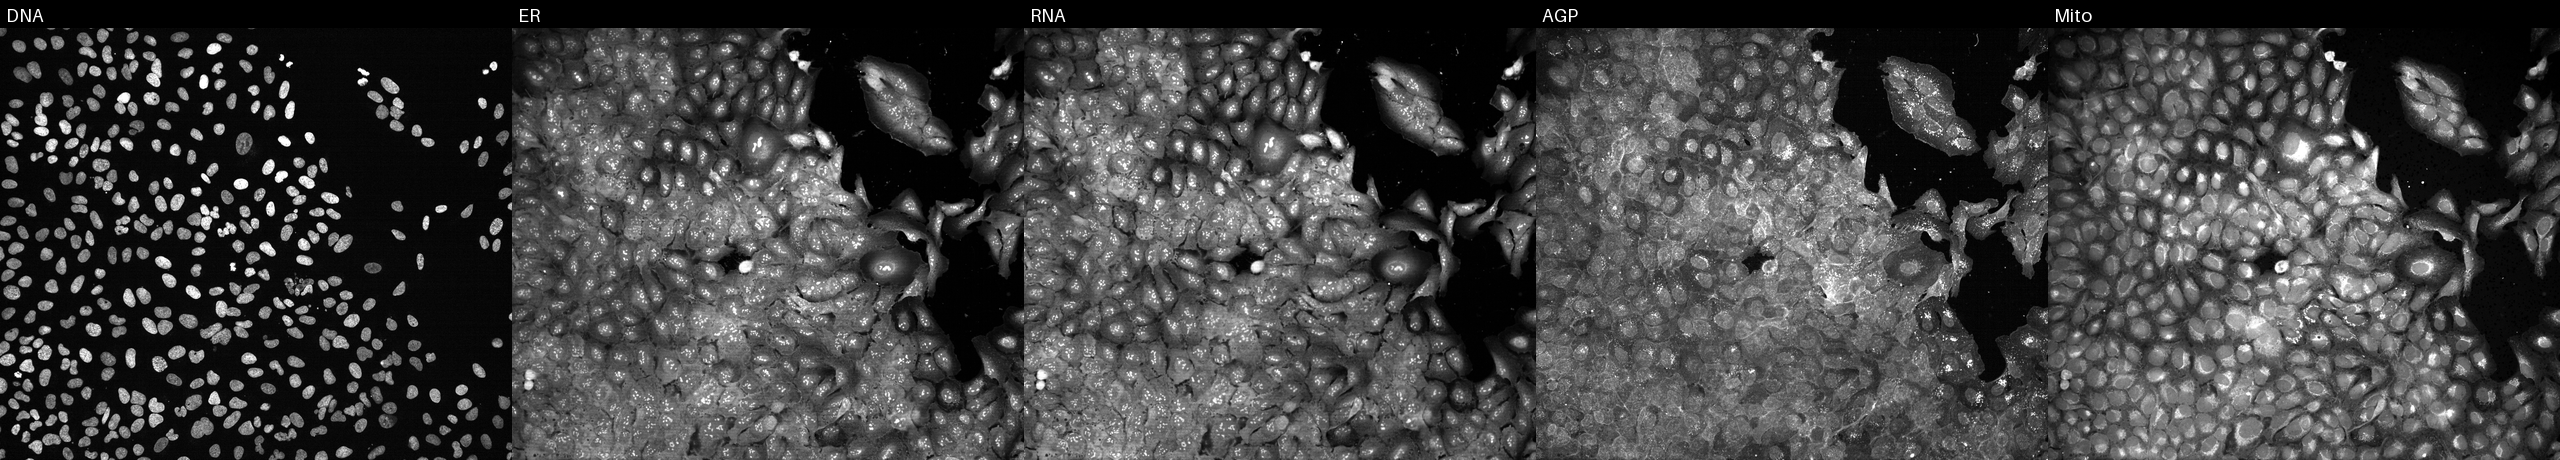
JUMP Cell Painting — CRISPR plate. U2OS cells with PLCG2 knocked out by CRISPR (JUMP id JCP2022_805251). Panels show, left to right, DNA (nuclei); ER (endoplasmic reticulum); RNA (nucleoli and cytoplasmic RNA); AGP (actin cytoskeleton, Golgi, and plasma membrane); Mito (mitochondria). Source 13, plate CP-CC9-R1-02, well H14.